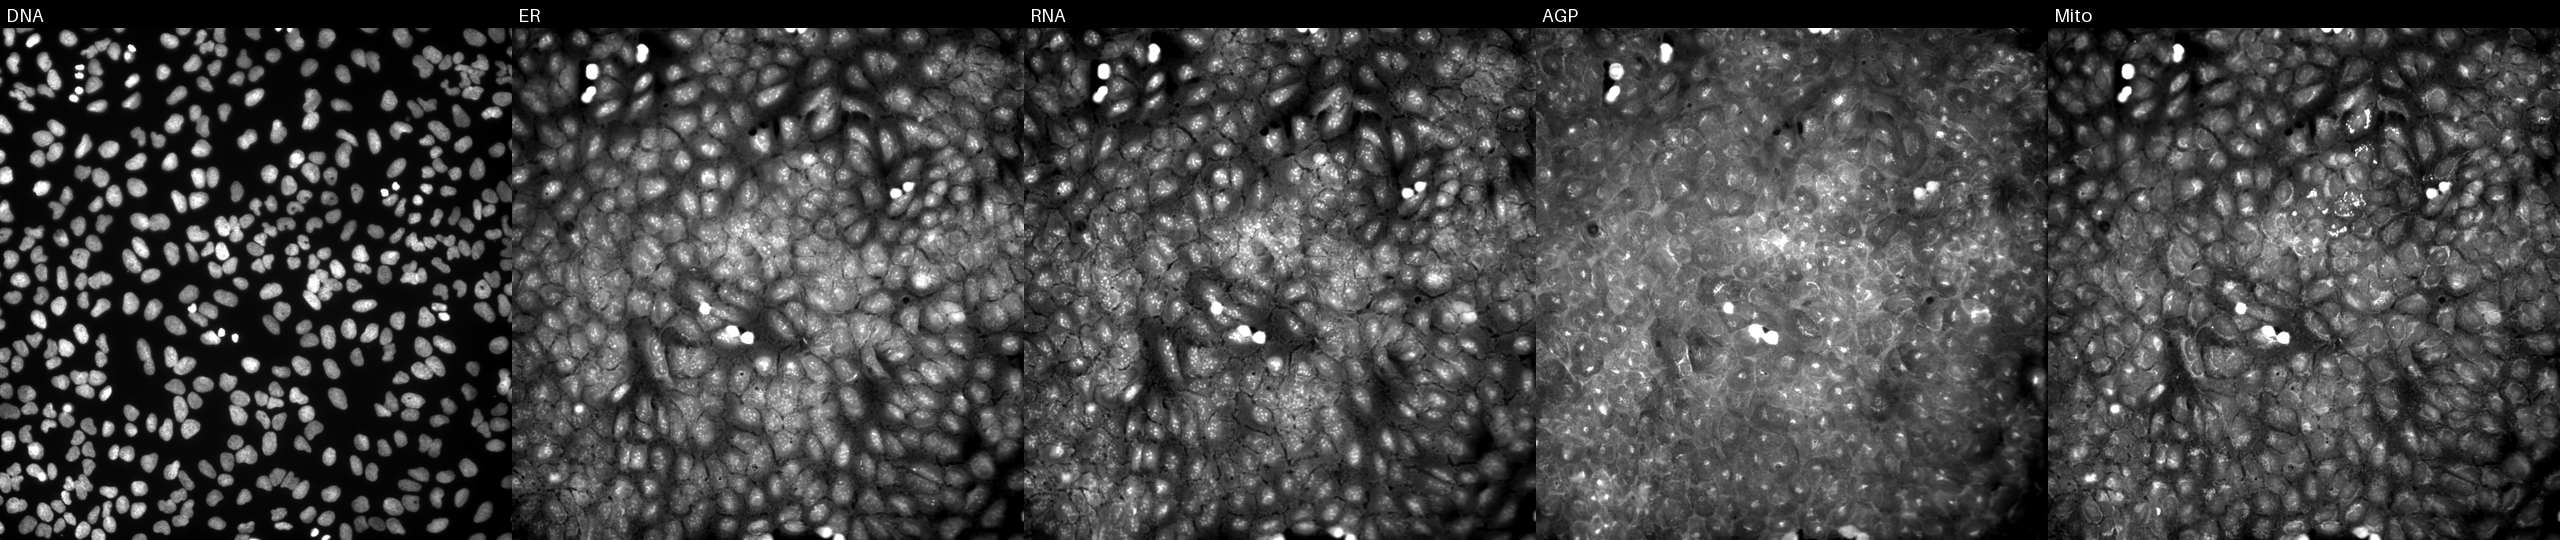
This image strip shows the five Cell Painting channels for a single field of U2OS cells treated with a small-molecule compound (InChIKey UXCUVFISHOIIJJ-UHFFFAOYSA-N) [SMILES: O=C(COc1ccccc1)Nc1ccc(NC(=O)c2cccs2)cc1]. Panels show, left to right, DNA (nuclei); ER (endoplasmic reticulum); RNA (nucleoli and cytoplasmic RNA); AGP (actin cytoskeleton, Golgi, and plasma membrane); Mito (mitochondria). Source 9, plate GR00003381, well S39.